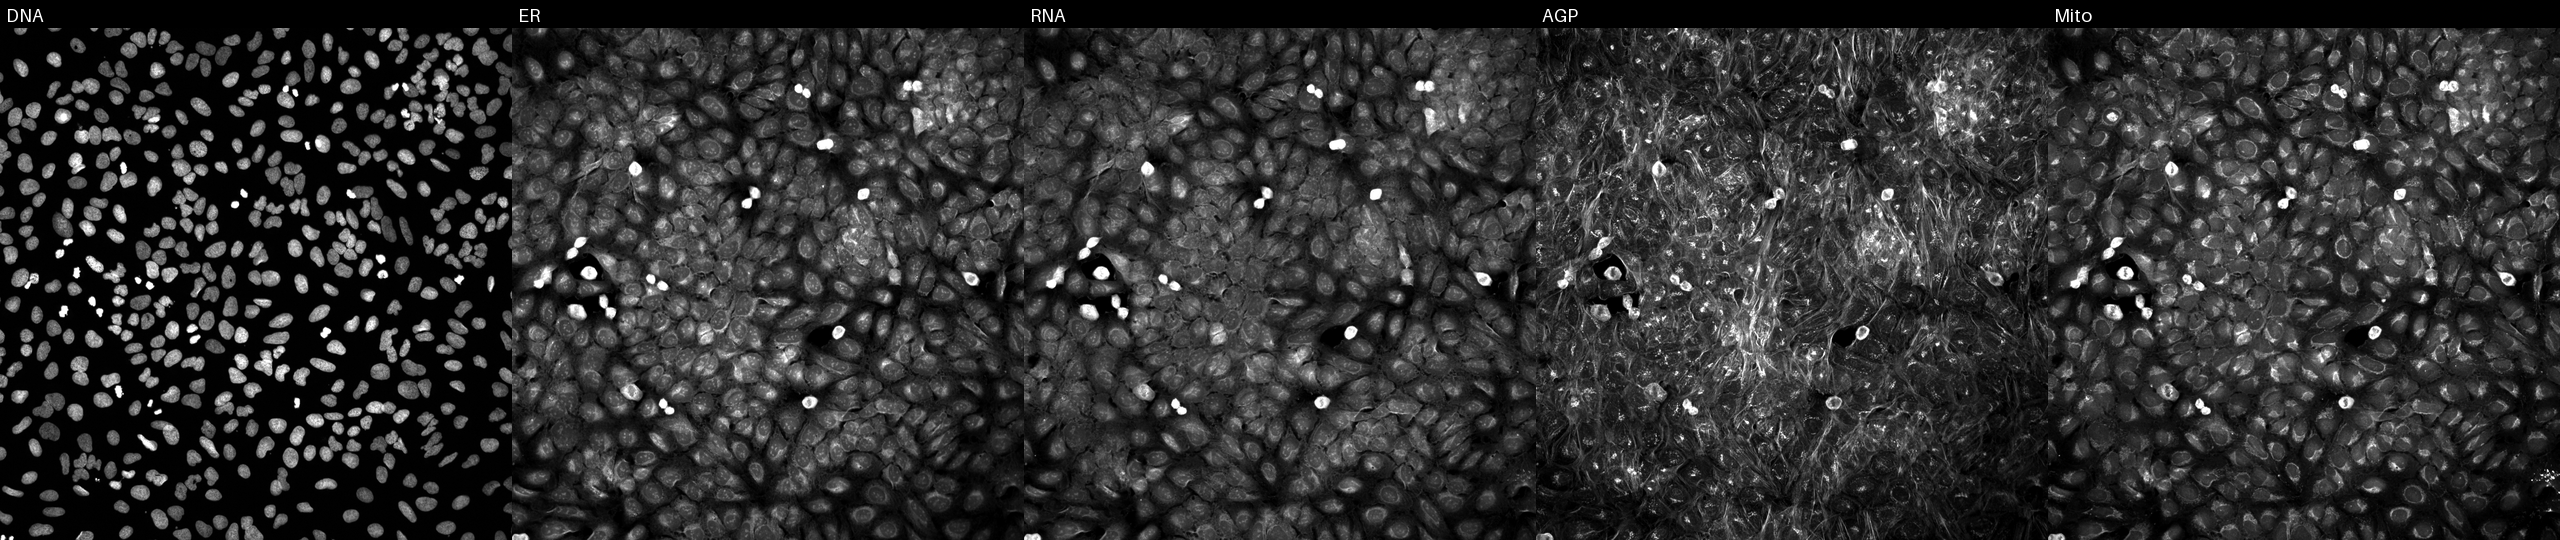
U2OS cells, Cell Painting assay, perturbed with a small-molecule compound (InChIKey LNYFOIVUYGHSOX-UHFFFAOYSA-N) (JUMP id JCP2022_050634). From left to right: DNA (nuclei); ER (endoplasmic reticulum); RNA (nucleoli and cytoplasmic RNA); AGP (actin cytoskeleton, Golgi, and plasma membrane); Mito (mitochondria). Each panel is percentile-stretched 16-bit fluorescence. Source 5, plate APTJUM105, well P22.